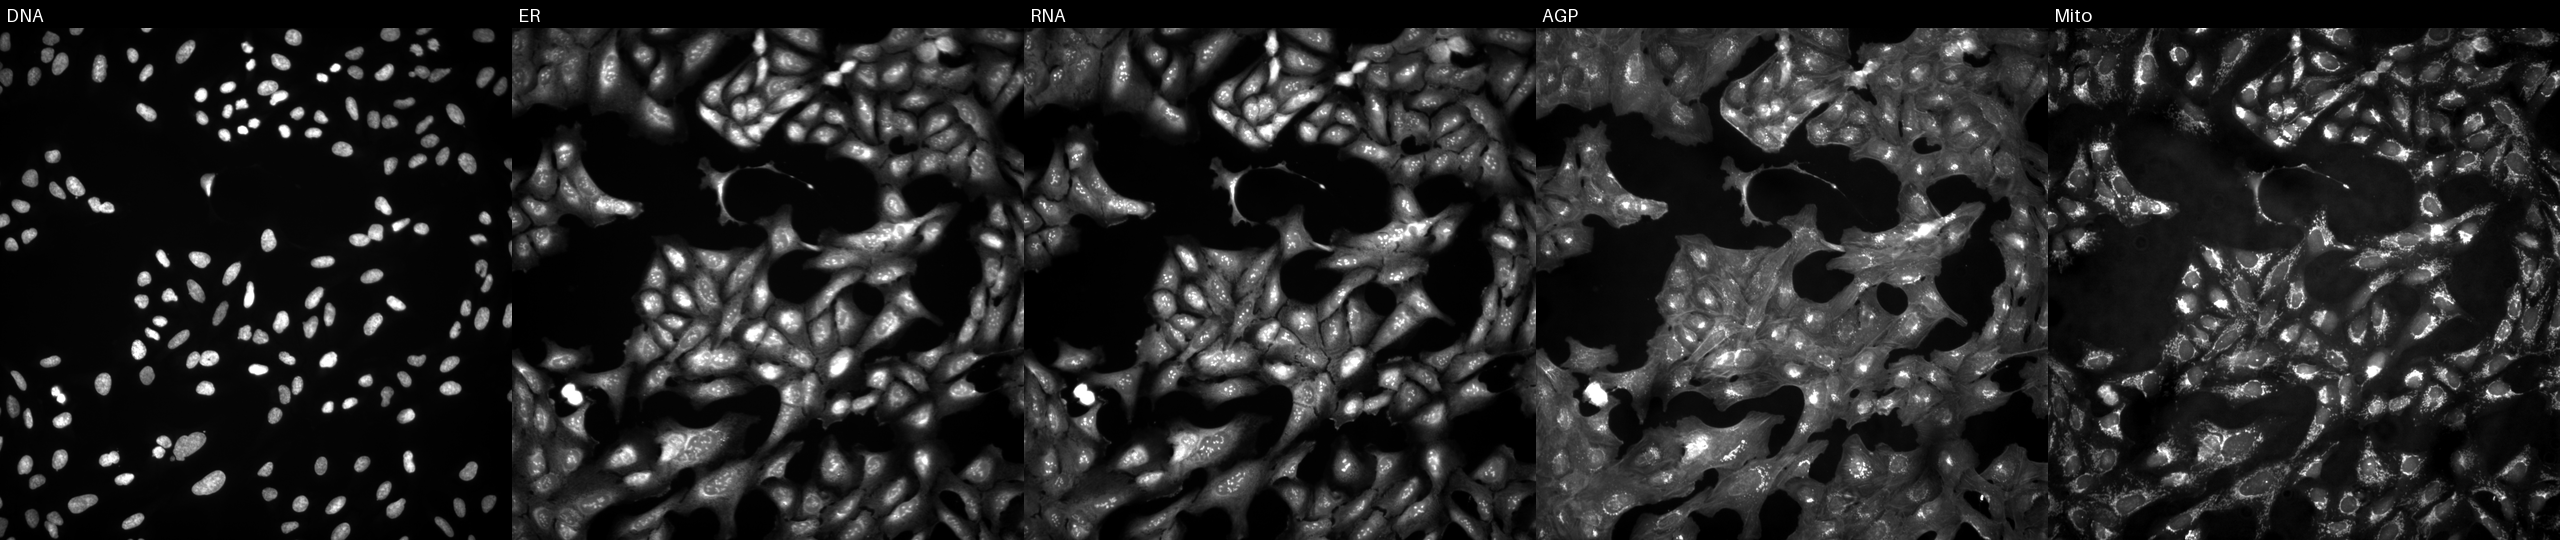
U2OS cells, Cell Painting assay, in an empty control well (no perturbation) (JUMP id JCP2022_999999). Panels show, left to right, DNA (nuclei); ER (endoplasmic reticulum); RNA (nucleoli and cytoplasmic RNA); AGP (actin cytoskeleton, Golgi, and plasma membrane); Mito (mitochondria). Each panel is percentile-stretched 16-bit fluorescence.